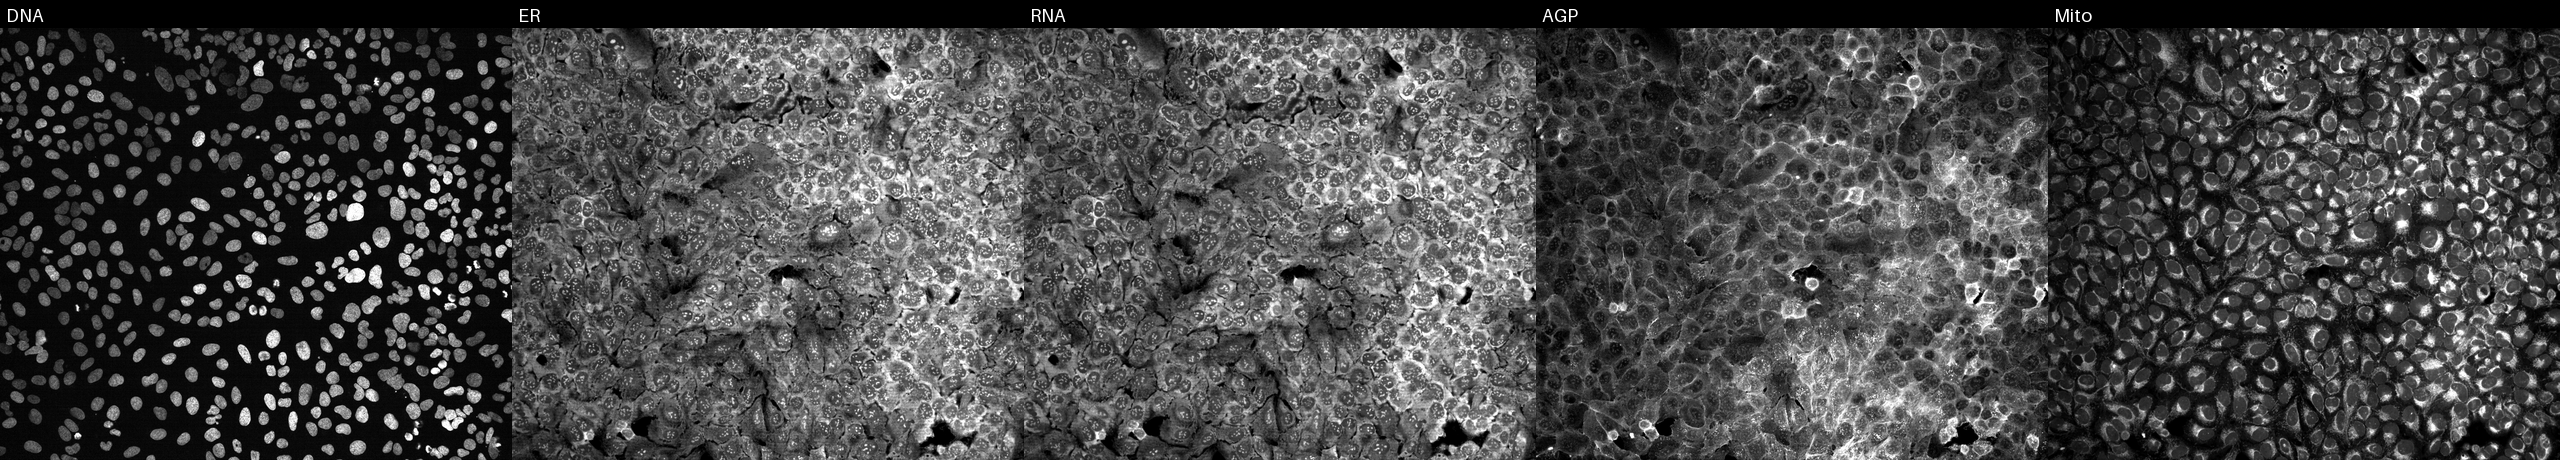
High-content fluorescence microscopy (Cell Painting). Cell line: U2OS. Perturbation: treated with quinidine (positive-control compound) (JUMP id JCP2022_050797). The five panels, left to right, show DNA (nuclei); ER (endoplasmic reticulum); RNA (nucleoli and cytoplasmic RNA); AGP (actin cytoskeleton, Golgi, and plasma membrane); Mito (mitochondria).